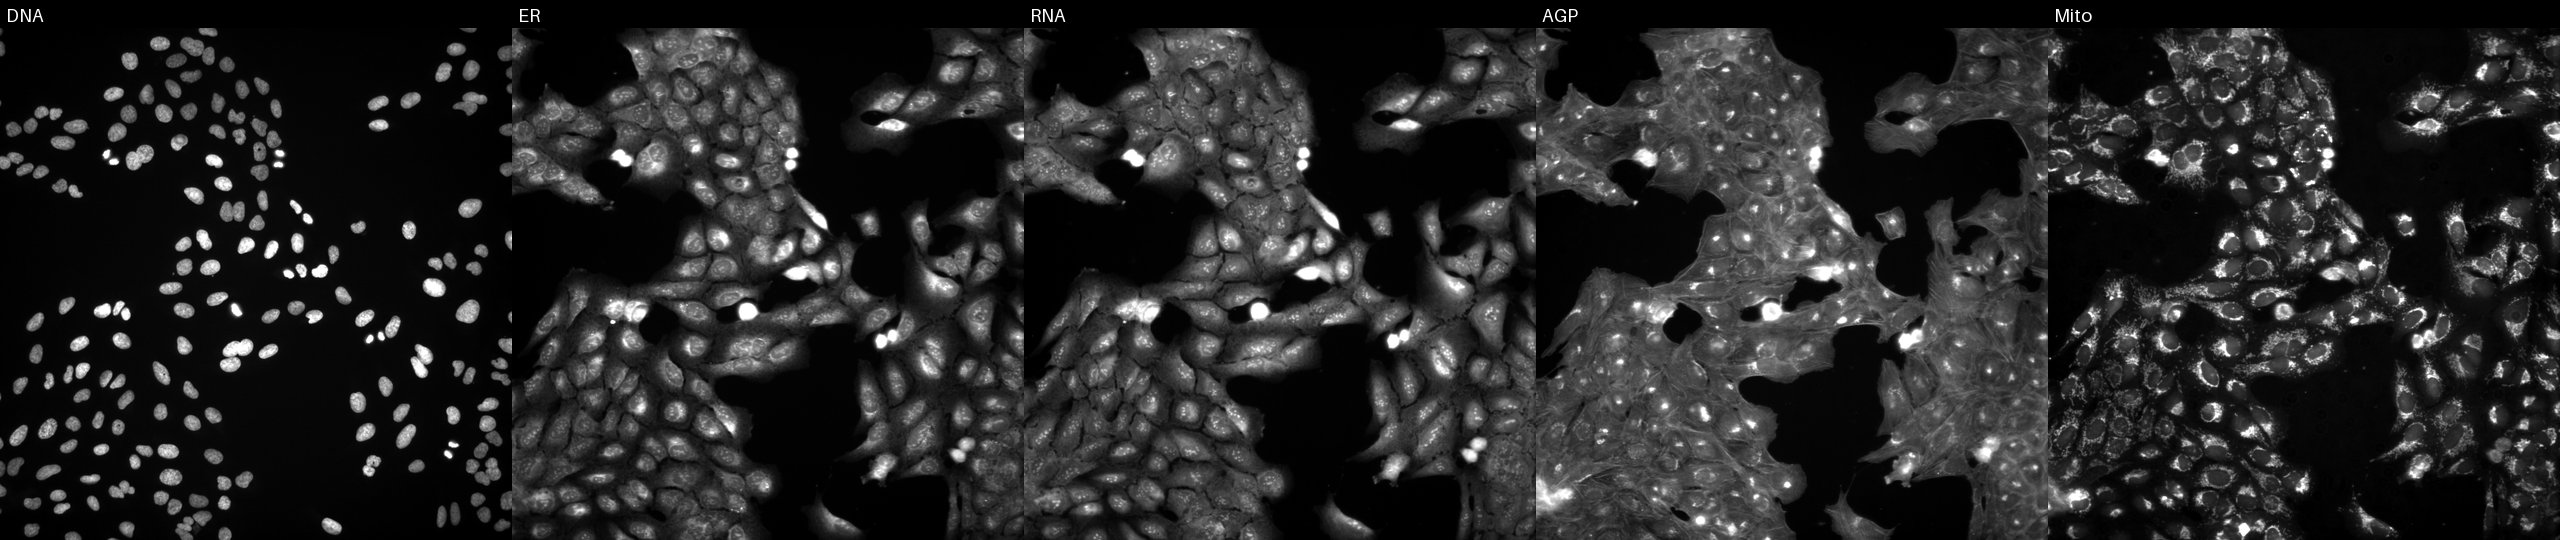
From left to right: DNA (nuclei); ER (endoplasmic reticulum); RNA (nucleoli and cytoplasmic RNA); AGP (actin cytoskeleton, Golgi, and plasma membrane); Mito (mitochondria). U2OS osteosarcoma cells untreated (empty-well control) (JUMP id JCP2022_999999). Cell Painting assay, JUMP-CP dataset. Source 3, plate BR5867b3, well D22.